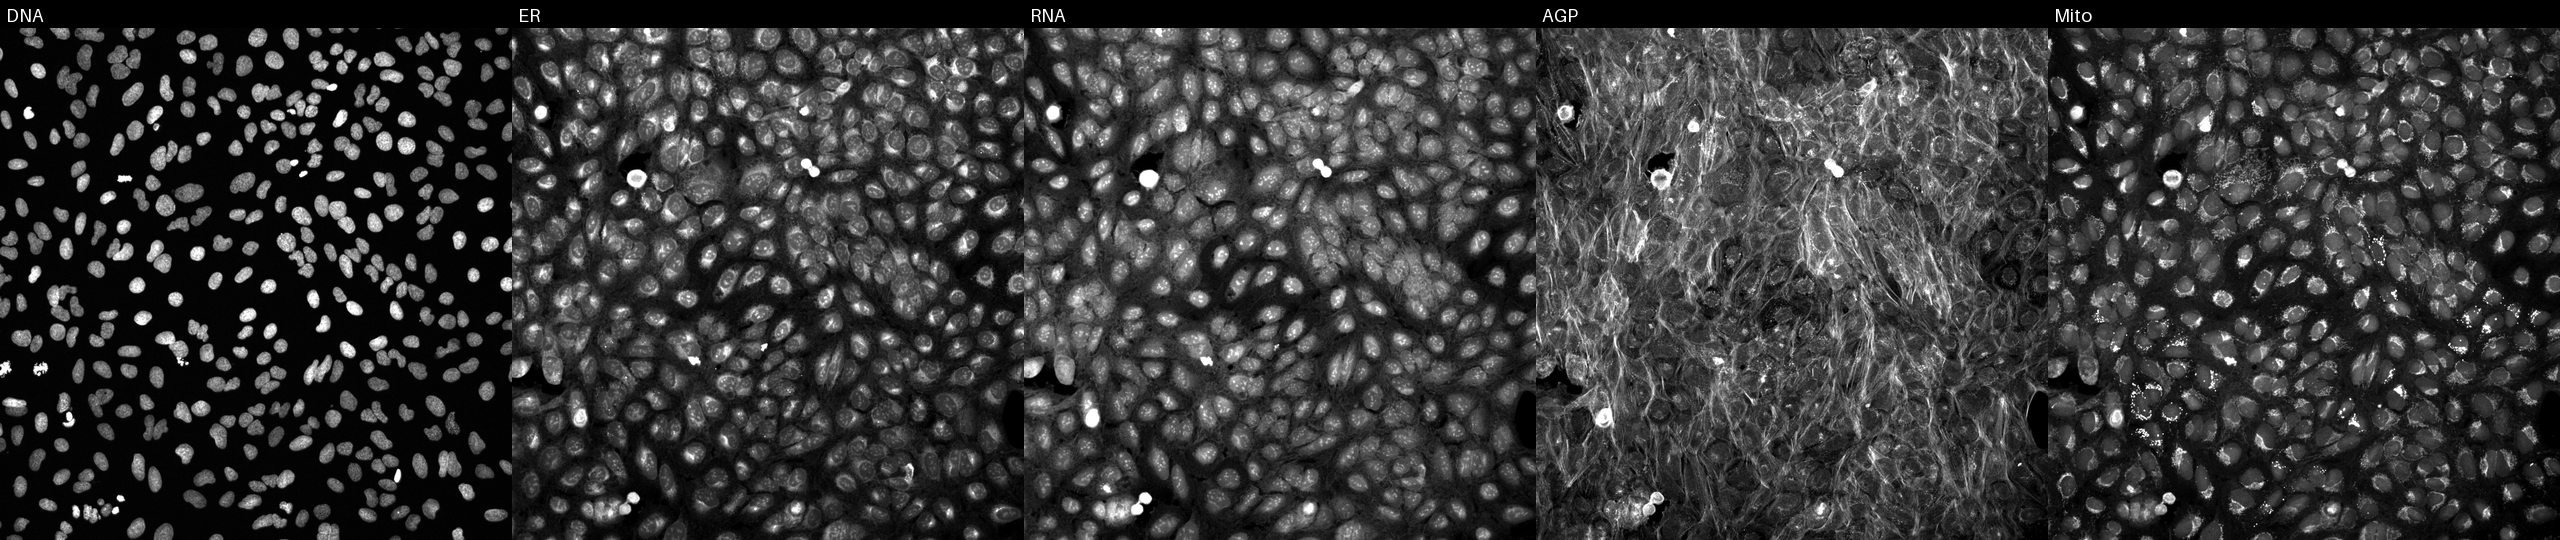
JUMP Cell Painting — TARGET2 plate. U2OS cells exposed to DMSO alone as a negative control. The five panels, left to right, show DNA, ER, RNA, AGP, and Mito. Source 6, plate 110000294901, well P11.